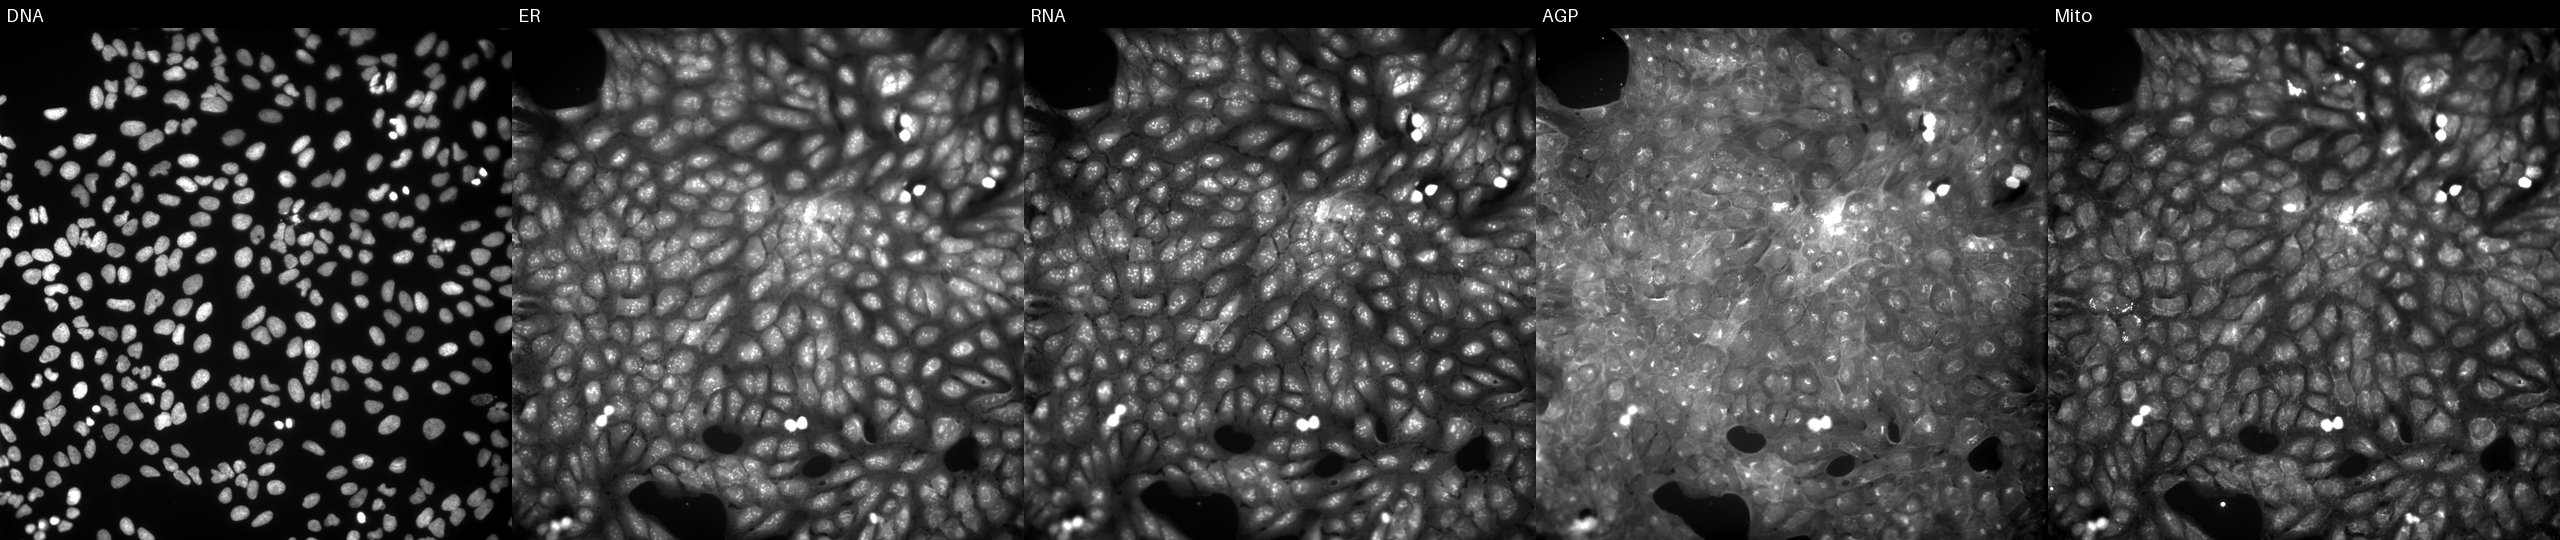
Five-channel Cell Painting image of U2OS cells perturbed with a small-molecule compound (JUMP id JCP2022_047519). Panels show, left to right, Hoechst 33342, concanavalin A, SYTO 14, phalloidin and WGA, MitoTracker. Source 9, plate GR00003381, well AB12.